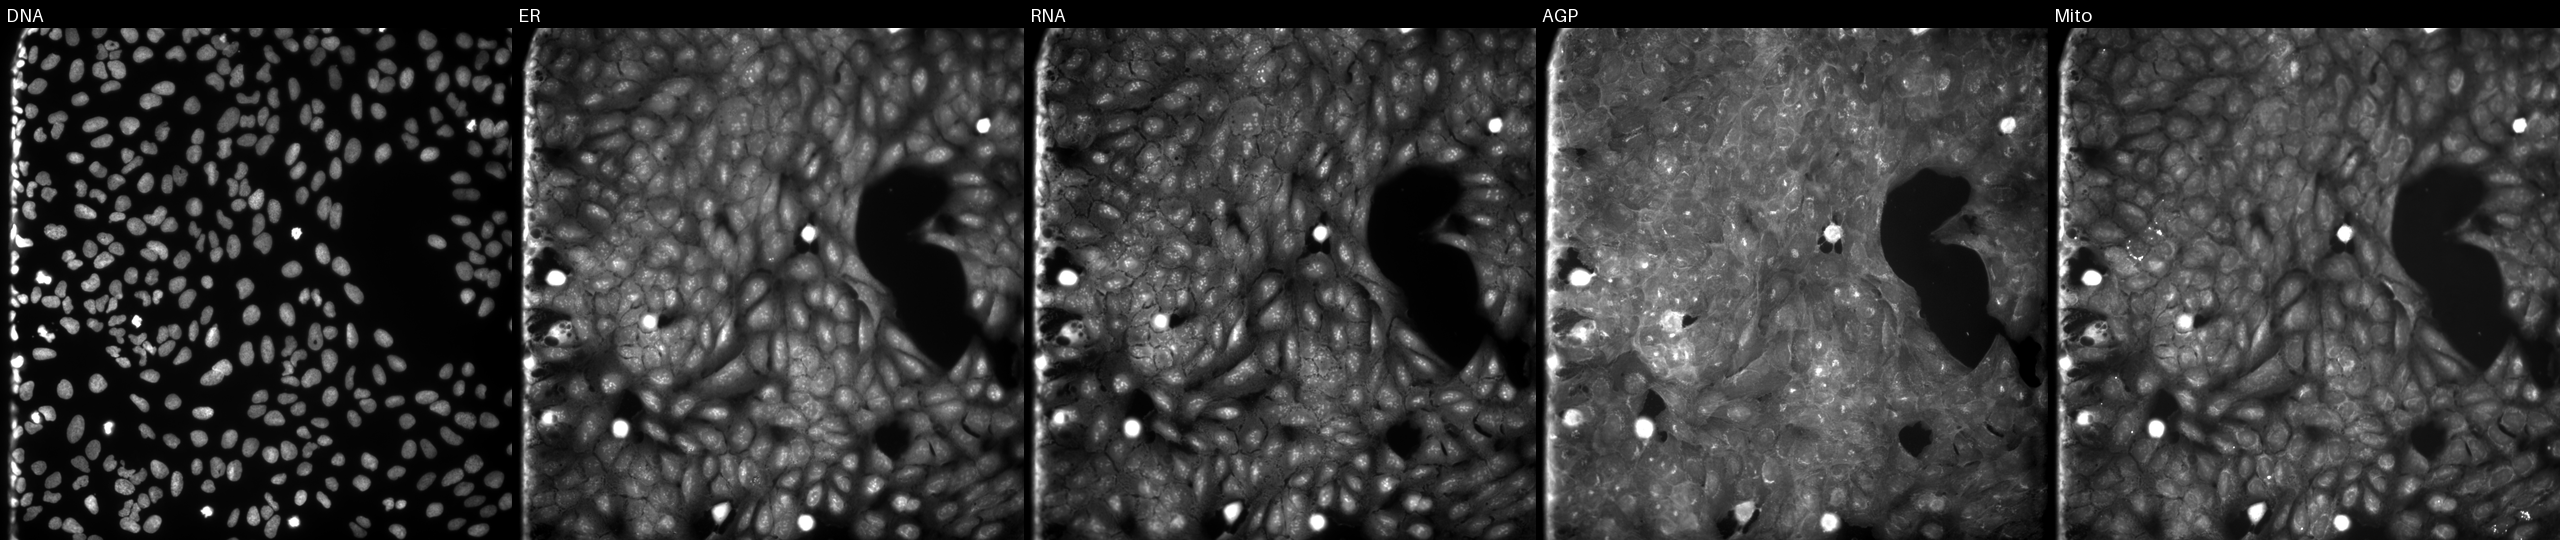
Panels show, left to right, Hoechst 33342, concanavalin A, SYTO 14, phalloidin and WGA, MitoTracker. U2OS osteosarcoma cells treated with a small-molecule compound (InChIKey ODUKCRLAKCQBCJ-UHFFFAOYSA-N). Cell Painting assay, JUMP-CP dataset.